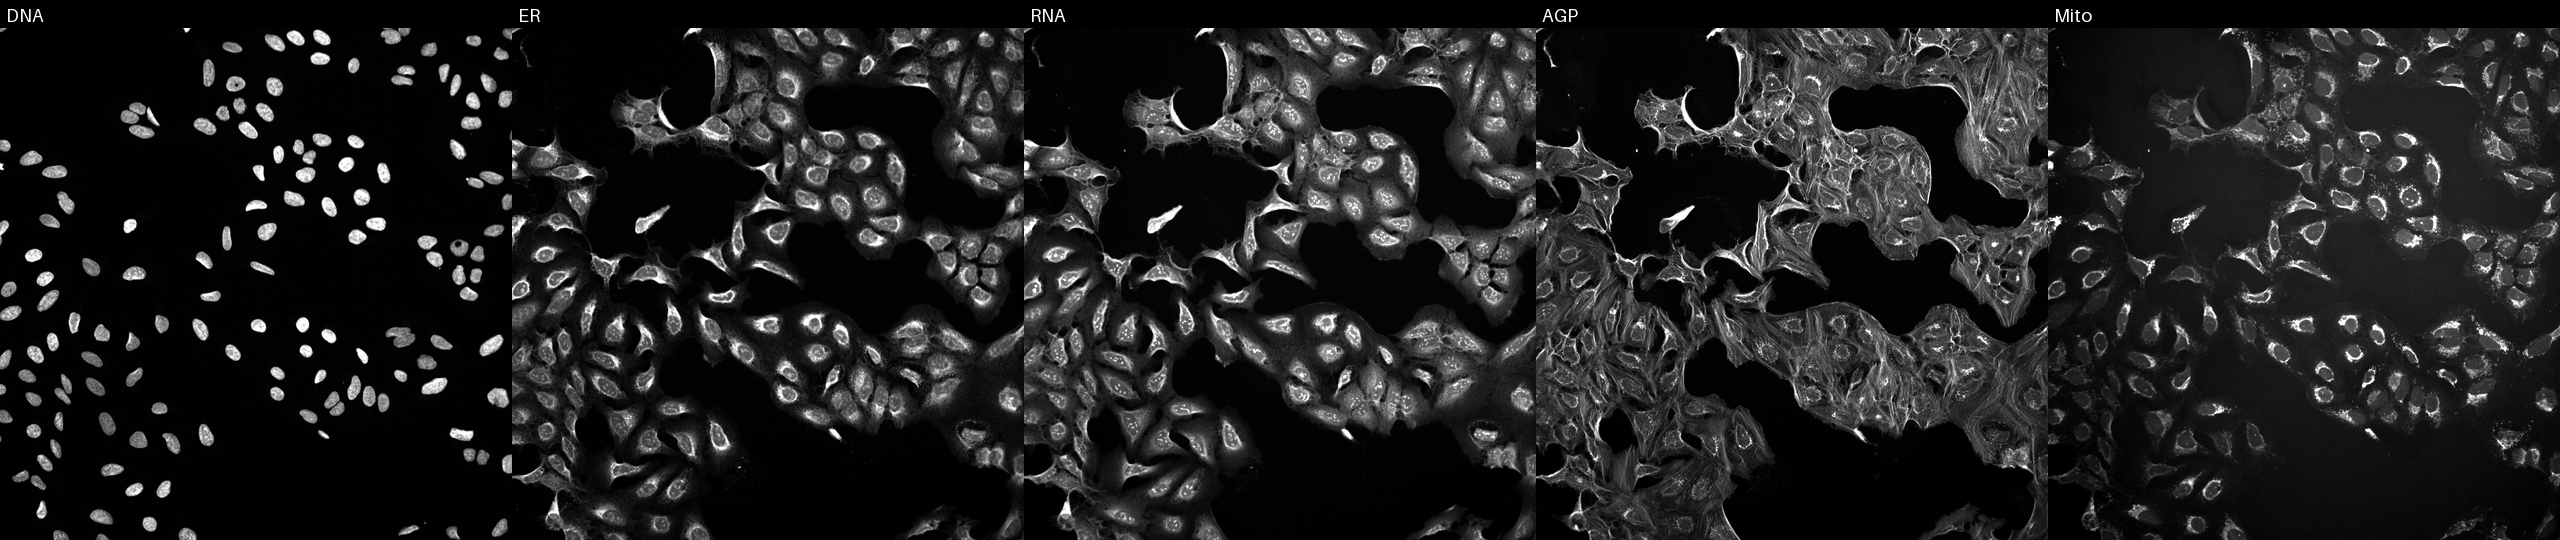
Panels show, left to right, Hoechst 33342, concanavalin A, SYTO 14, phalloidin and WGA, MitoTracker. U2OS osteosarcoma cells in an empty control well (no perturbation) (JUMP id JCP2022_999999). Cell Painting assay, JUMP-CP dataset. Source 10, plate Dest210531-152324, well K05.